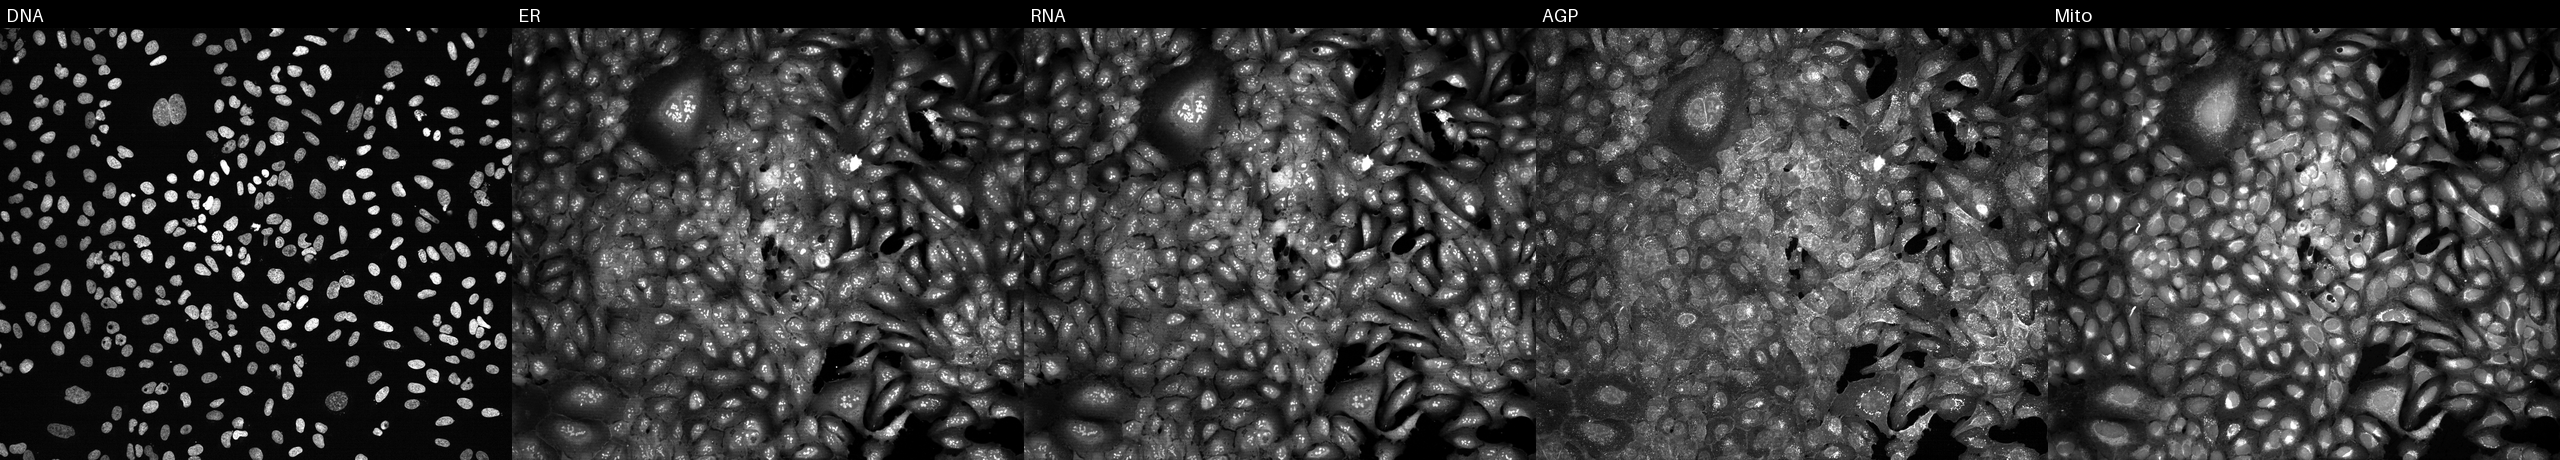
This image strip shows the five Cell Painting channels for a single field of U2OS cells following CRISPR knockout of EBI3. Panels show, left to right, Hoechst 33342, concanavalin A, SYTO 14, phalloidin and WGA, MitoTracker.